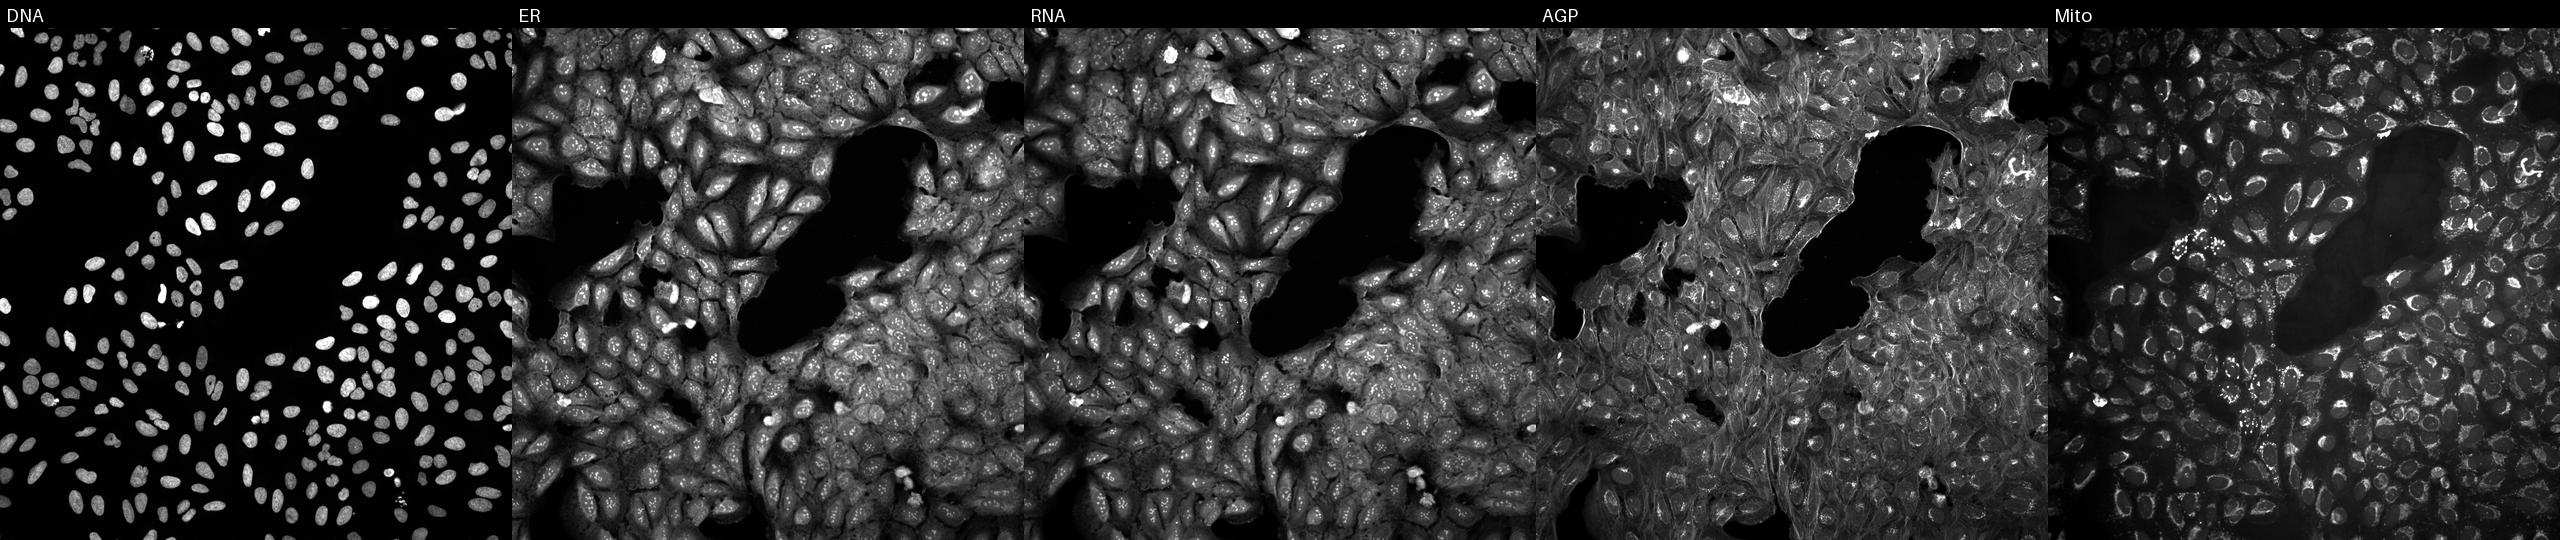
JUMP Cell Painting — COMPOUND plate. U2OS cells exposed to a small-molecule compound (InChIKey VYKAWLPZQGLAKL-UHFFFAOYSA-N) [SMILES: COc1ccc(Cl)cc1S(=O)(=O)N1CCC(Oc2cccc(C)n2)C1] (JUMP id JCP2022_097123). From left to right: DNA, ER, RNA, AGP, and Mito.